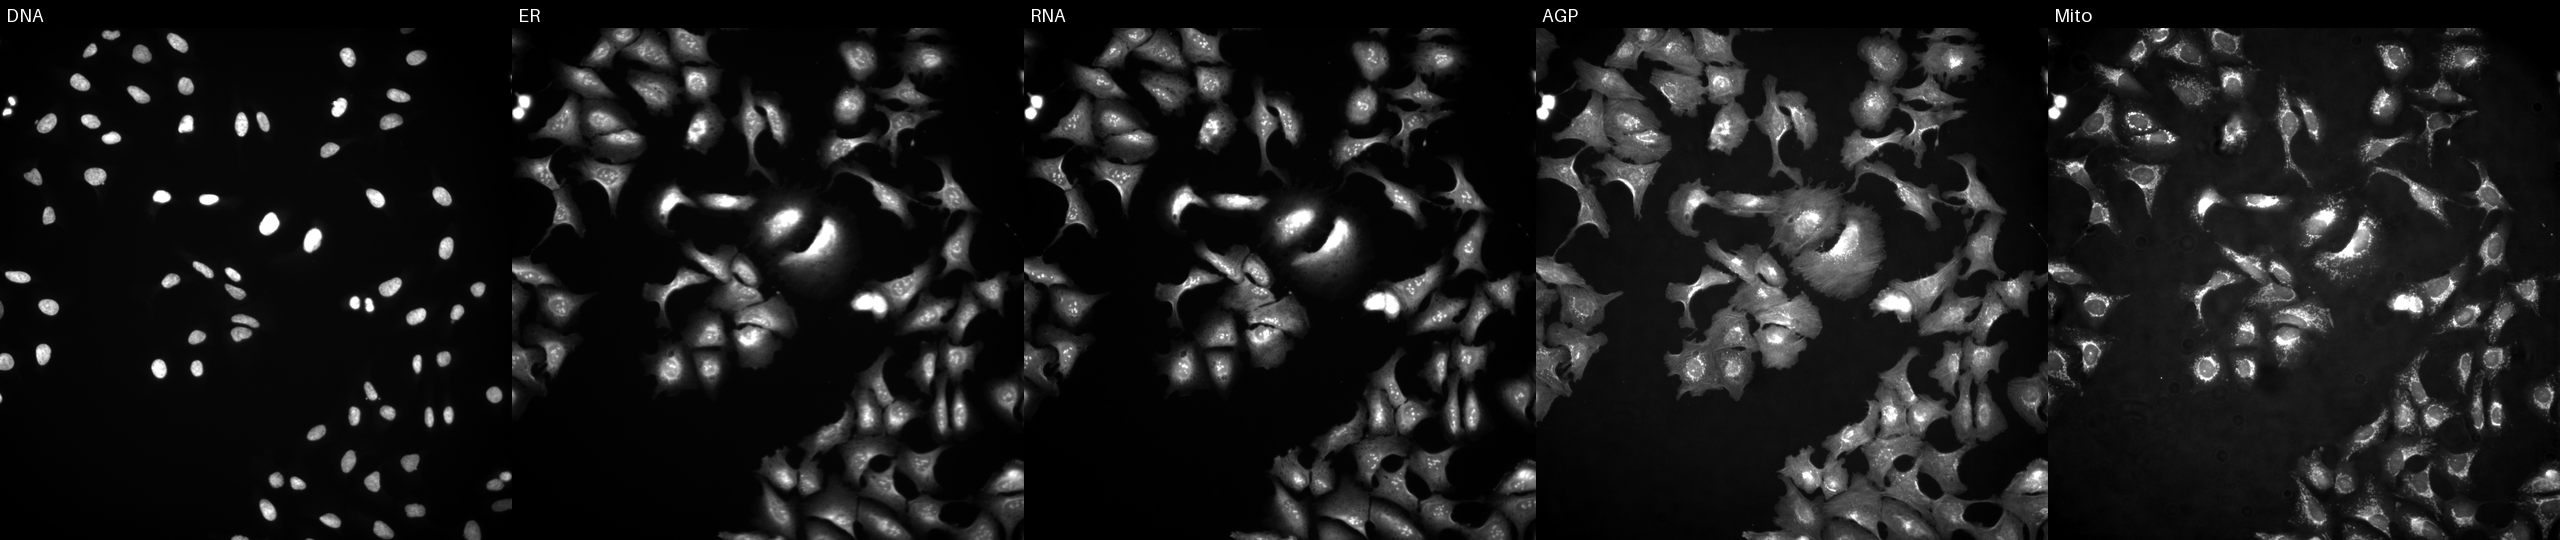
JUMP Cell Painting — ORF plate. U2OS cells overexpressing DEFA3 via ORF transduction. The five panels, left to right, show DNA, ER, RNA, AGP, and Mito. Source 4, plate BR00124787, well O09.